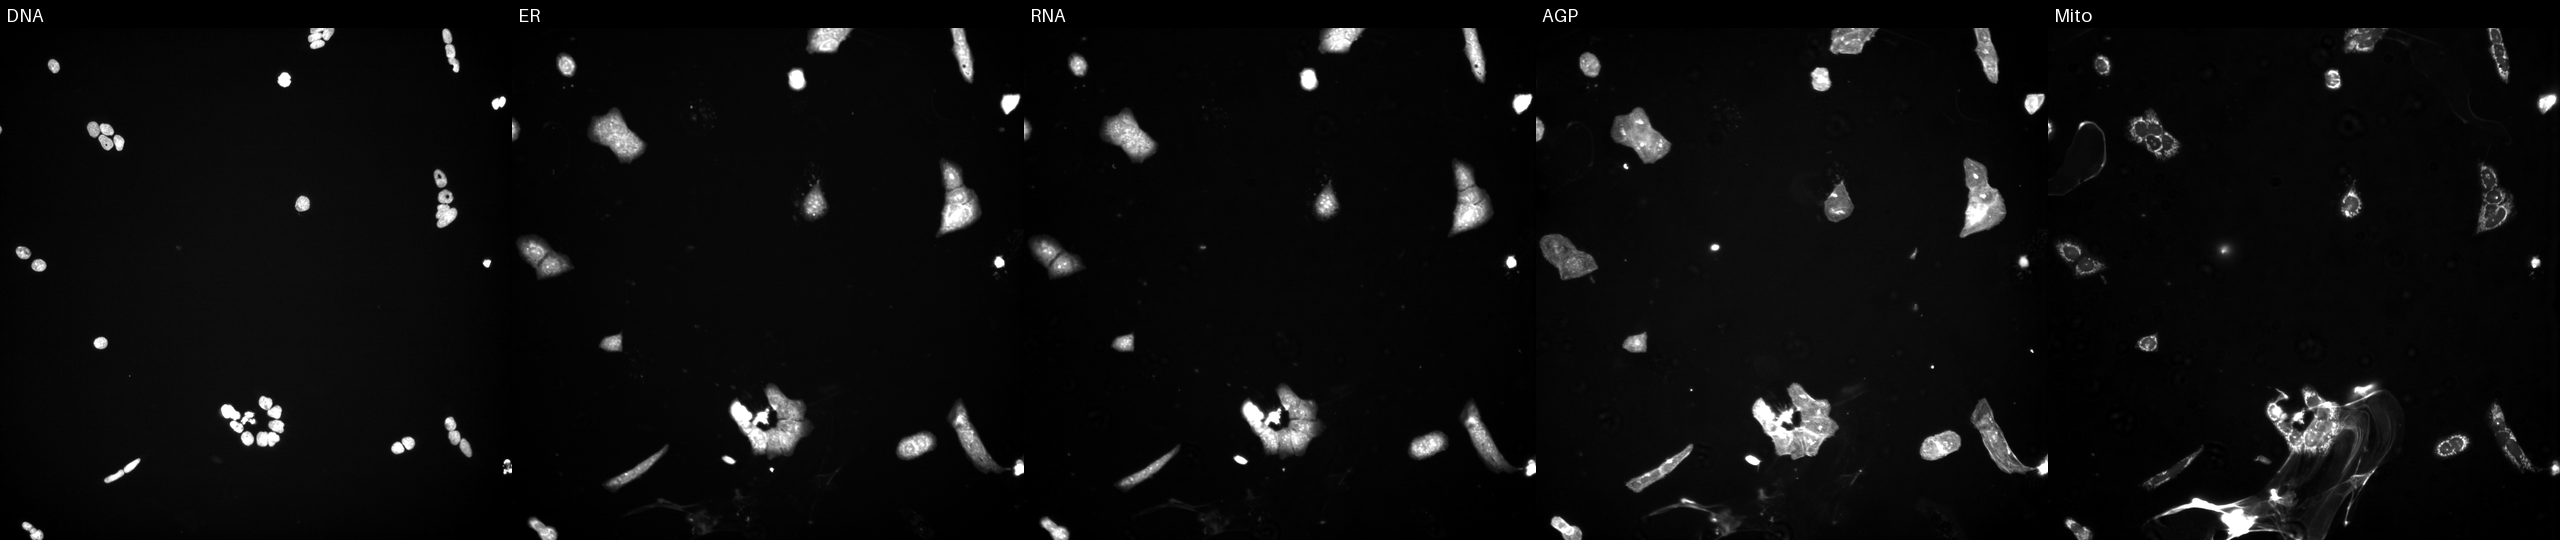
JUMP Cell Painting — TARGET2 plate. U2OS cells exposed to a small-molecule compound (InChIKey NVRXTLZYXZNATH-UHFFFAOYSA-N) (JUMP id JCP2022_061654). Panels show, left to right, Hoechst 33342, concanavalin A, SYTO 14, phalloidin and WGA, MitoTracker. Source 3, plate JCPQC051, well B02.